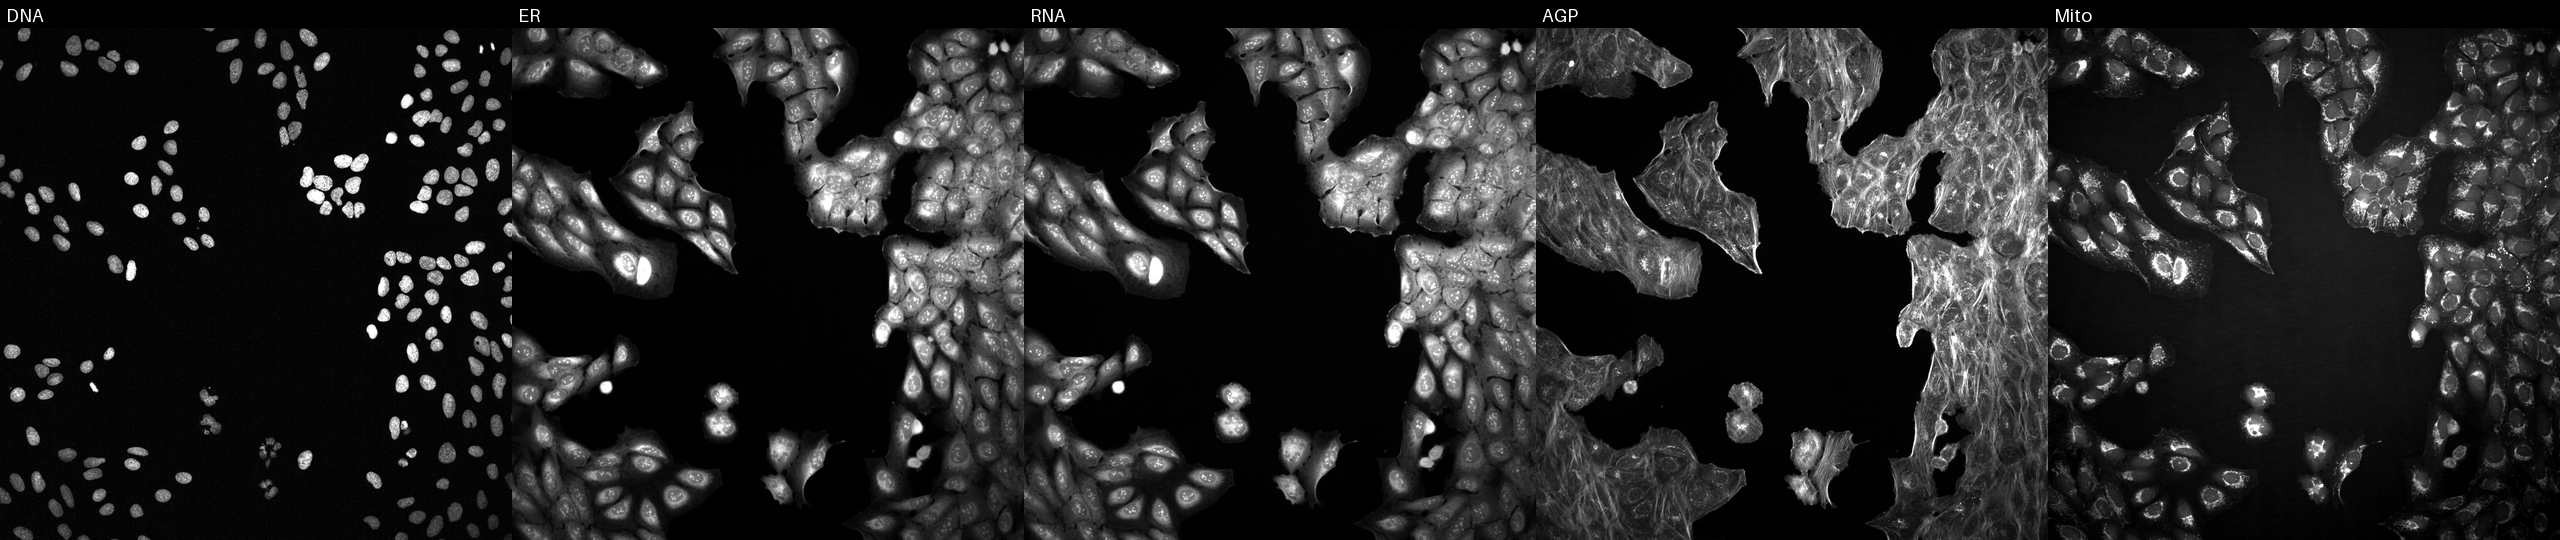
JUMP Cell Painting — COMPOUND plate. U2OS cells with an unidentified perturbation (not annotated in JUMP metadata). Panels show, left to right, Hoechst 33342, concanavalin A, SYTO 14, phalloidin and WGA, MitoTracker. Source 2, plate 1053601763, well F18.